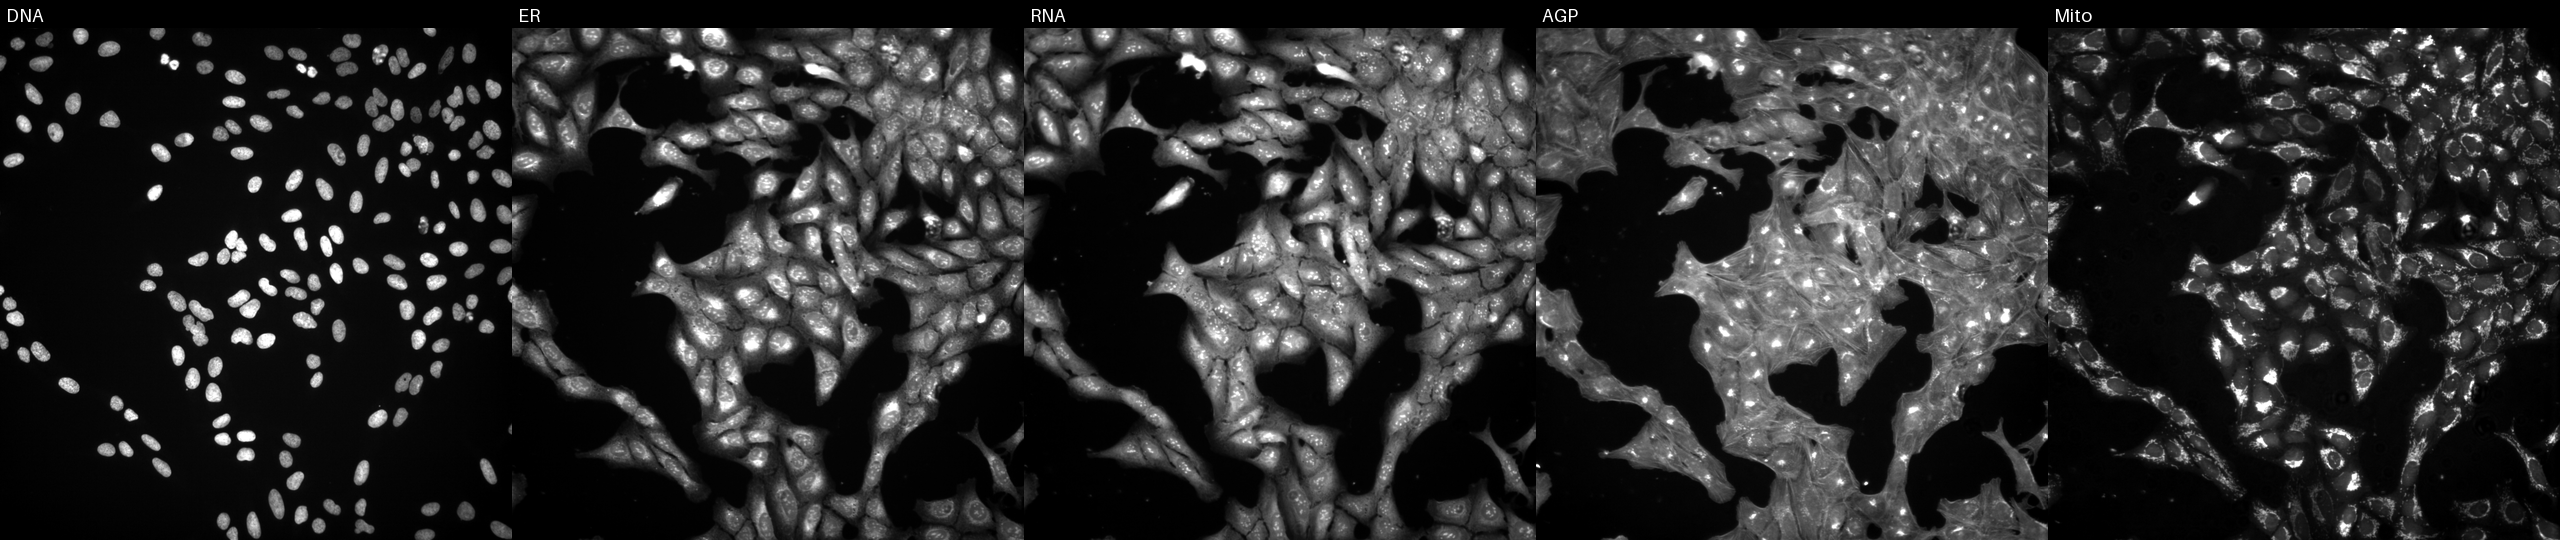
Five-channel Cell Painting image of U2OS cells exposed to DMSO alone as a negative control. The five panels, left to right, show DNA, ER, RNA, AGP, and Mito. Source 3, plate BR5867a3, well D02.